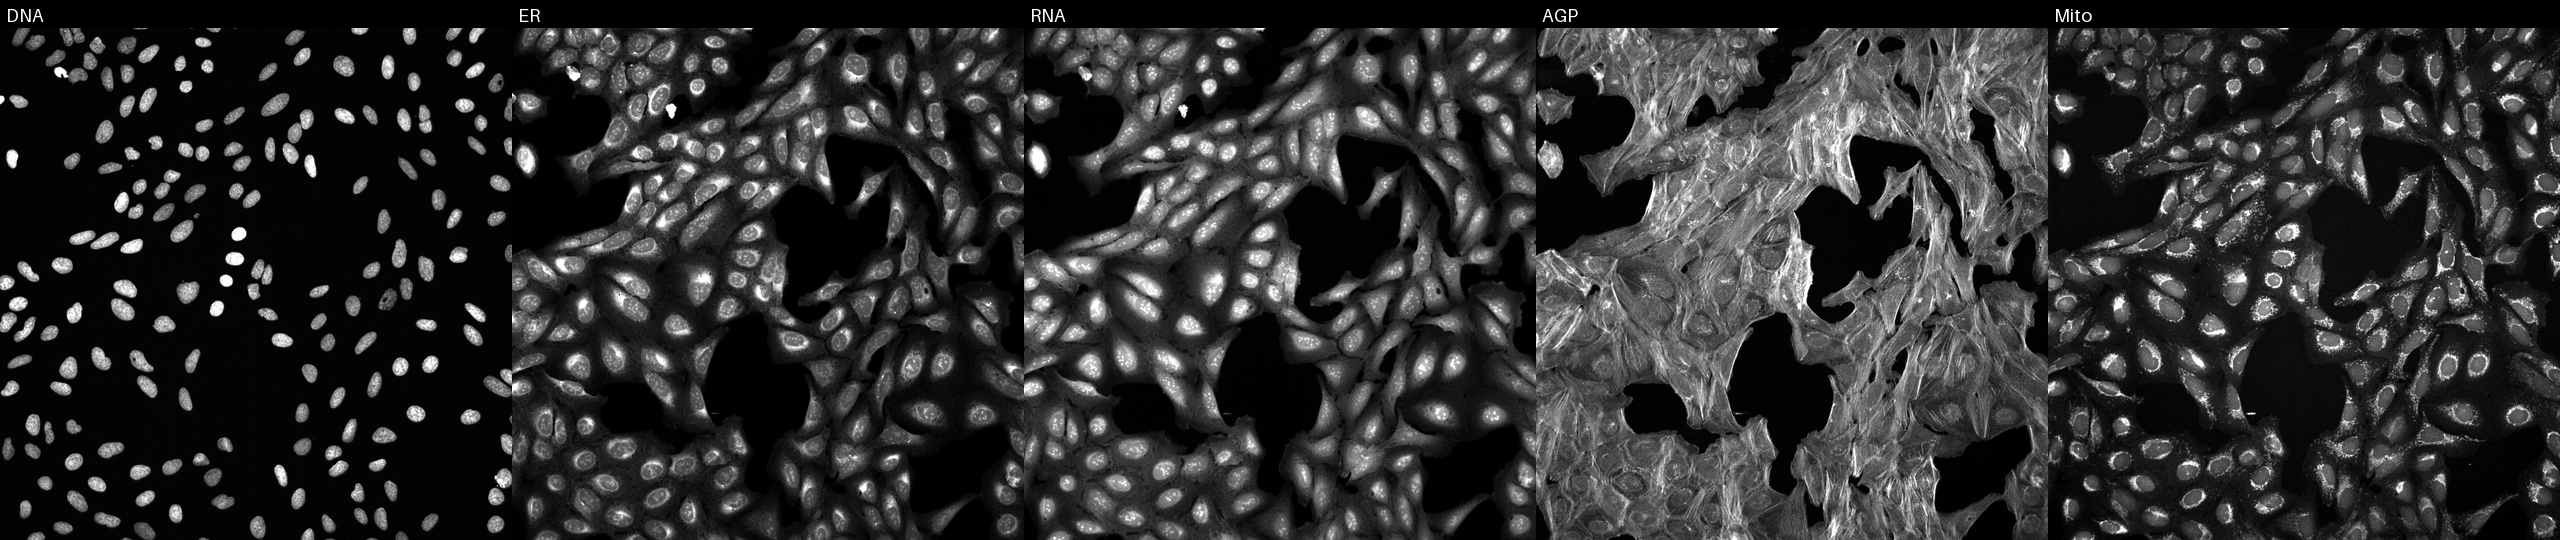
JUMP Cell Painting — TARGET2 plate. U2OS cells treated with a small-molecule compound [SMILES: CNC(=O)C(Cc1c[nH]c2ccccc12)NC(=O)C(CC(O)=NO)CC(C)C]. Channels (left→right): DNA (nuclei); ER (endoplasmic reticulum); RNA (nucleoli and cytoplasmic RNA); AGP (actin cytoskeleton, Golgi, and plasma membrane); Mito (mitochondria). Source 6, plate 110000293093, well M17.